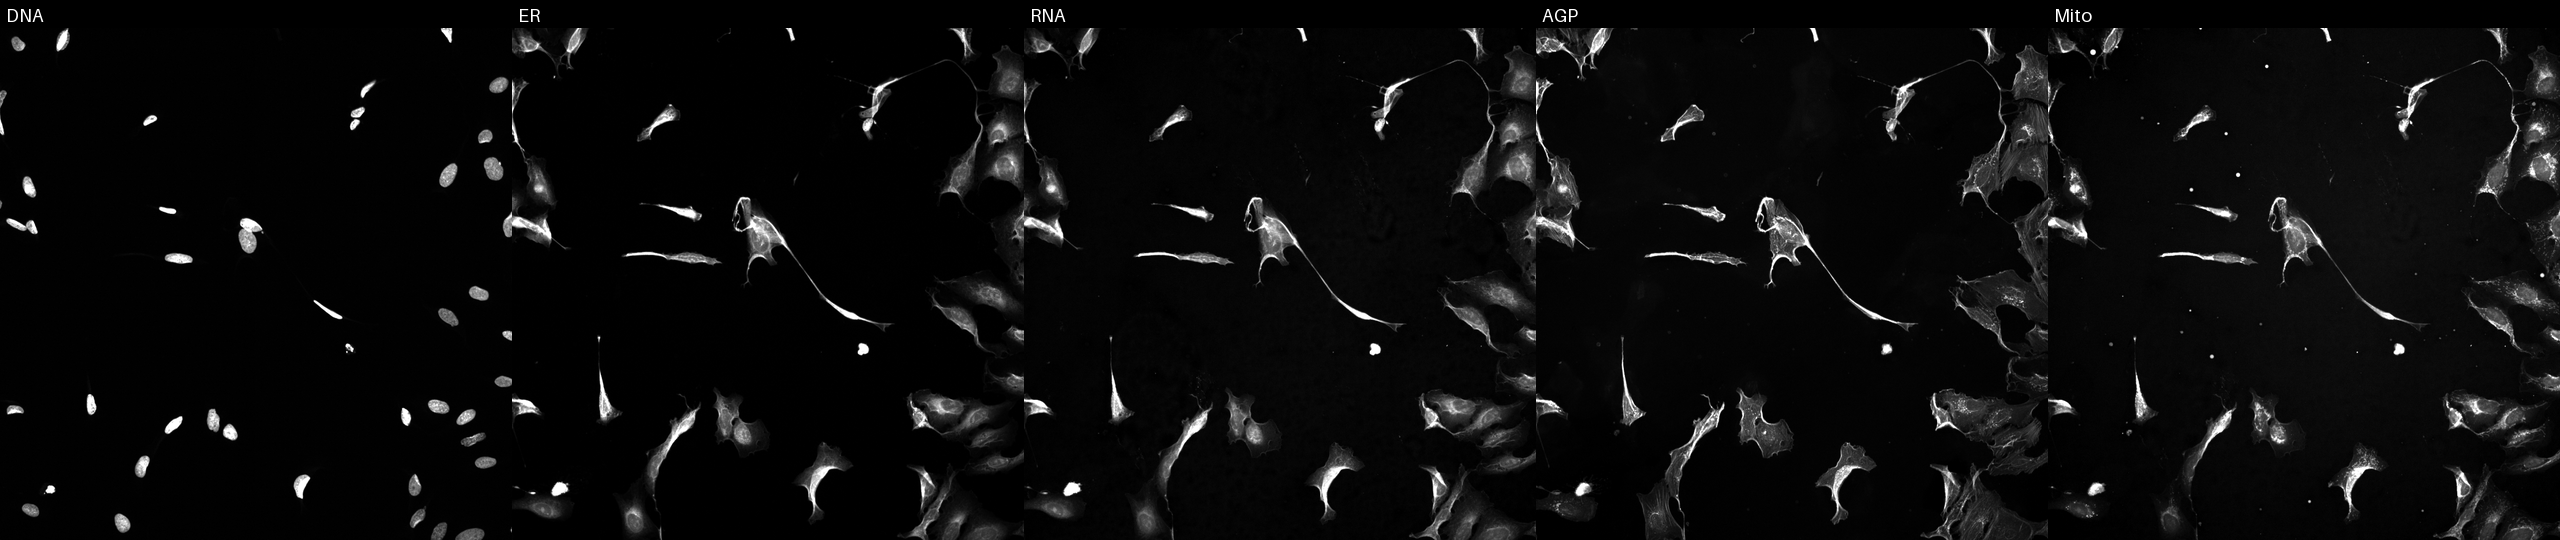
Channels (left→right): Hoechst 33342, concanavalin A, SYTO 14, phalloidin and WGA, MitoTracker. U2OS osteosarcoma cells treated with a small-molecule compound (InChIKey HUXYBQXJVXOMKX-UHFFFAOYSA-N) (JUMP id JCP2022_032771). Cell Painting assay, JUMP-CP dataset. Source 5, plate ACPJUM051, well D05.